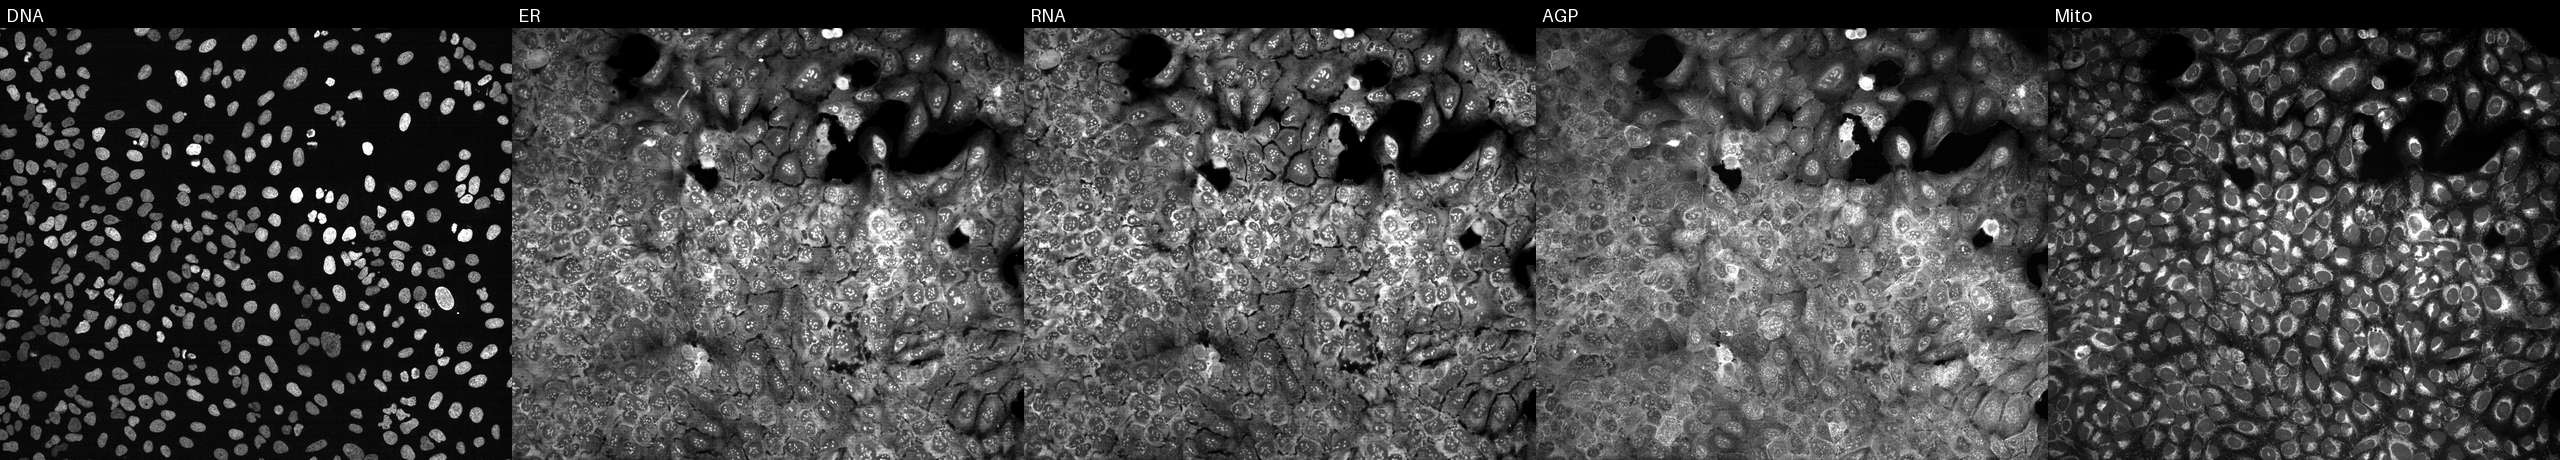
This image strip shows the five Cell Painting channels for a single field of U2OS cells with ECI2 knocked out by CRISPR. The five panels, left to right, show Hoechst 33342, concanavalin A, SYTO 14, phalloidin and WGA, MitoTracker. Source 13, plate CP-CC9-R4-03, well P14.